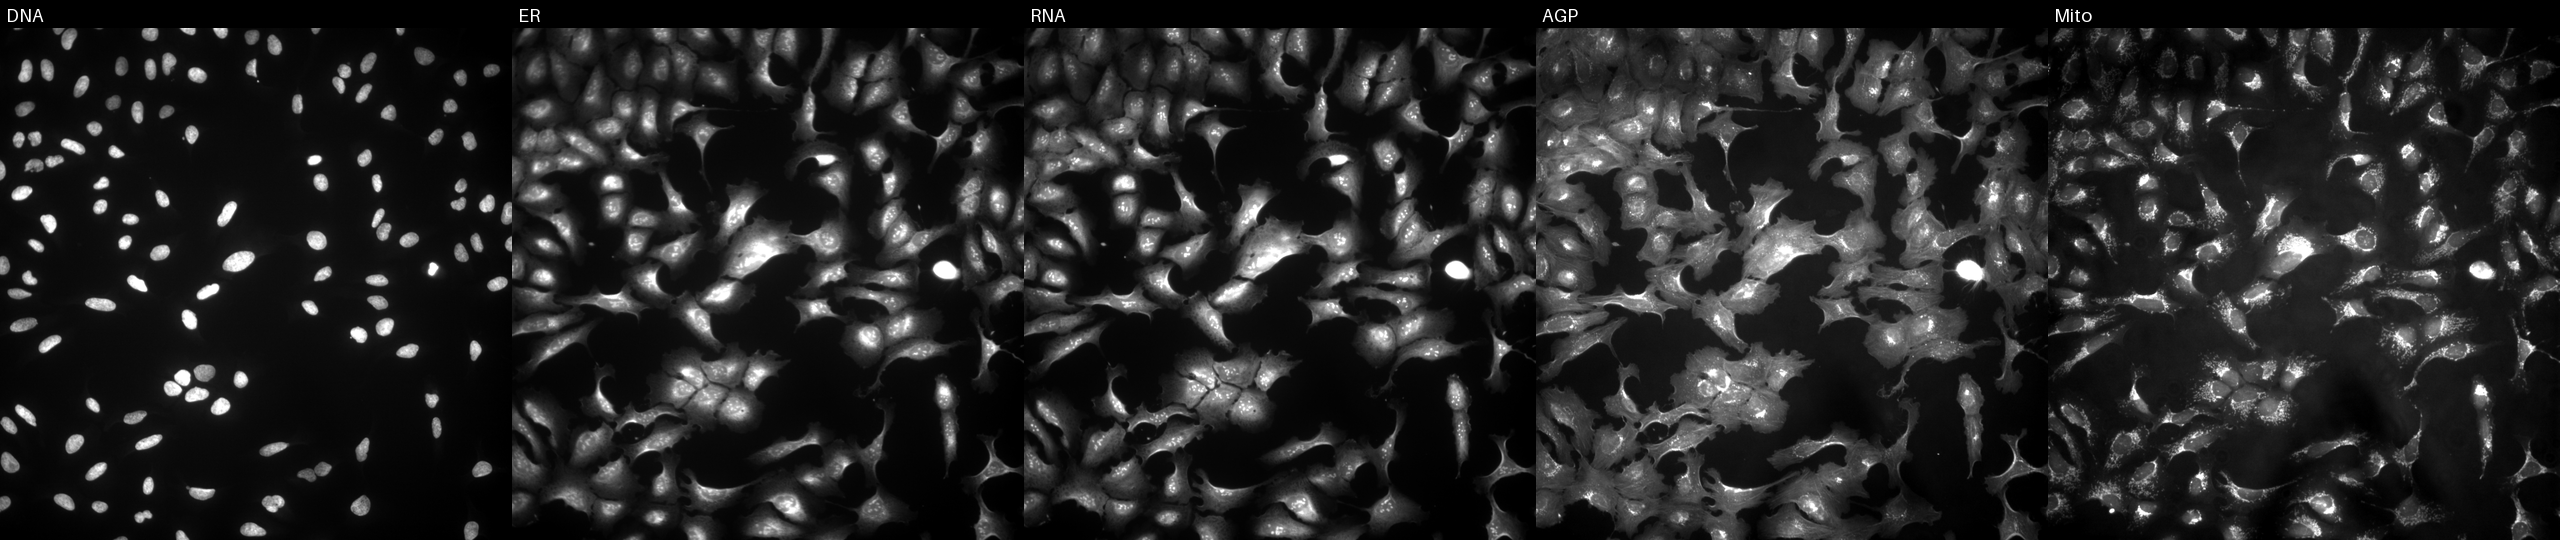
U2OS cells, Cell Painting assay, overexpressing FSIP1 via ORF transduction (JUMP id JCP2022_909076). Channels (left→right): DNA, ER, RNA, AGP, and Mito. Each panel is percentile-stretched 16-bit fluorescence. Source 4, plate BR00123506, well I02.